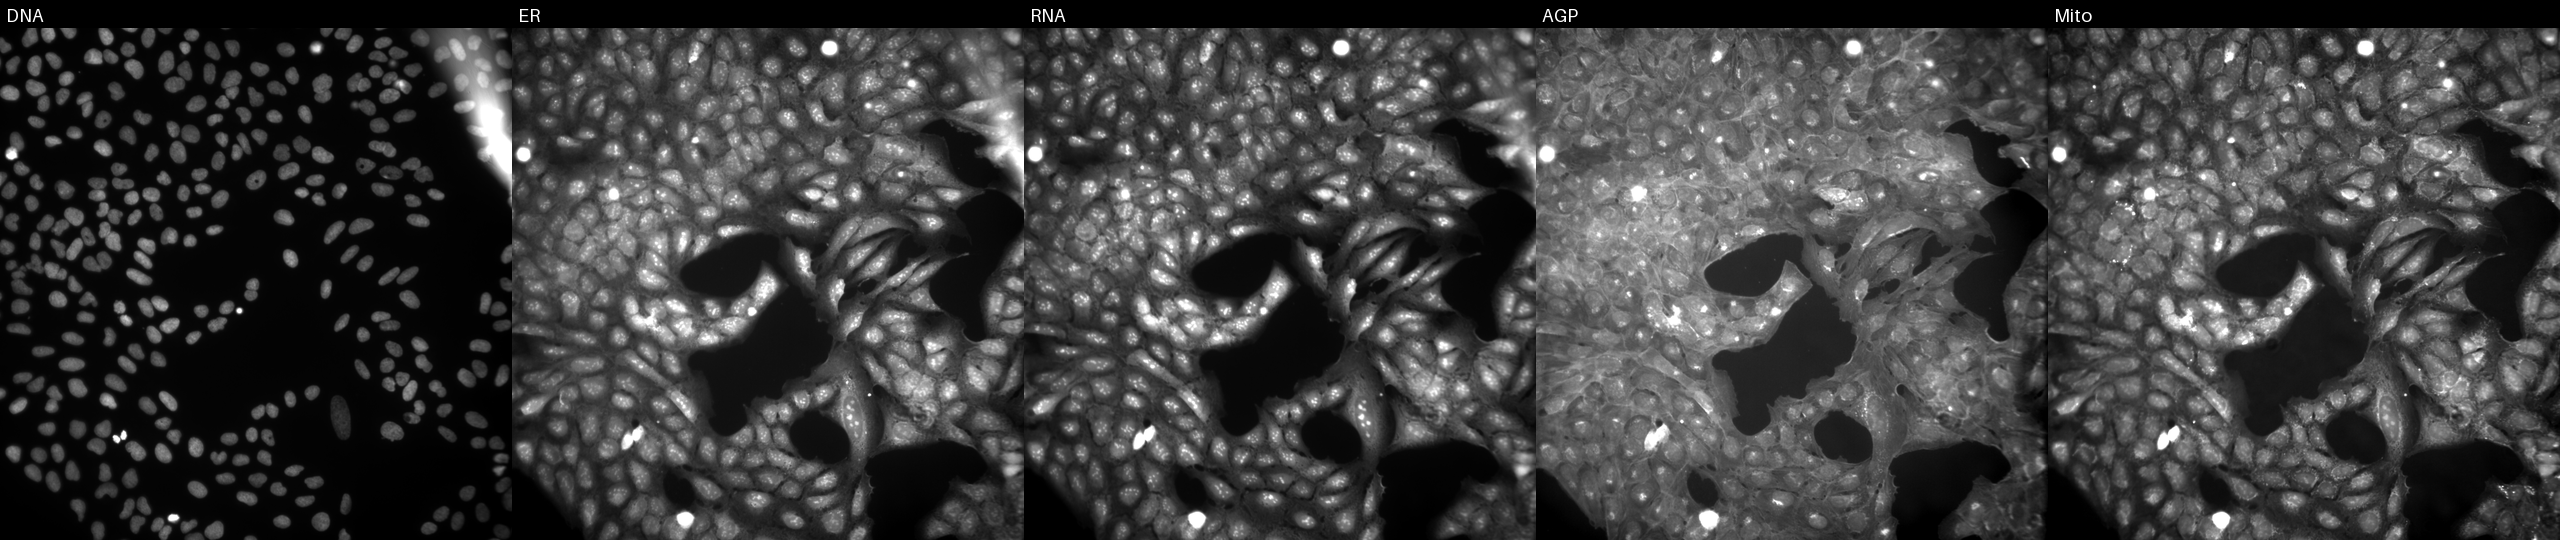
High-content fluorescence microscopy (Cell Painting). Cell line: U2OS. Perturbation: treated with DMSO vehicle only (negative control) (JUMP id JCP2022_033924). The five panels, left to right, show Hoechst 33342, concanavalin A, SYTO 14, phalloidin and WGA, MitoTracker. Source 9, plate GR00003382, well A47.